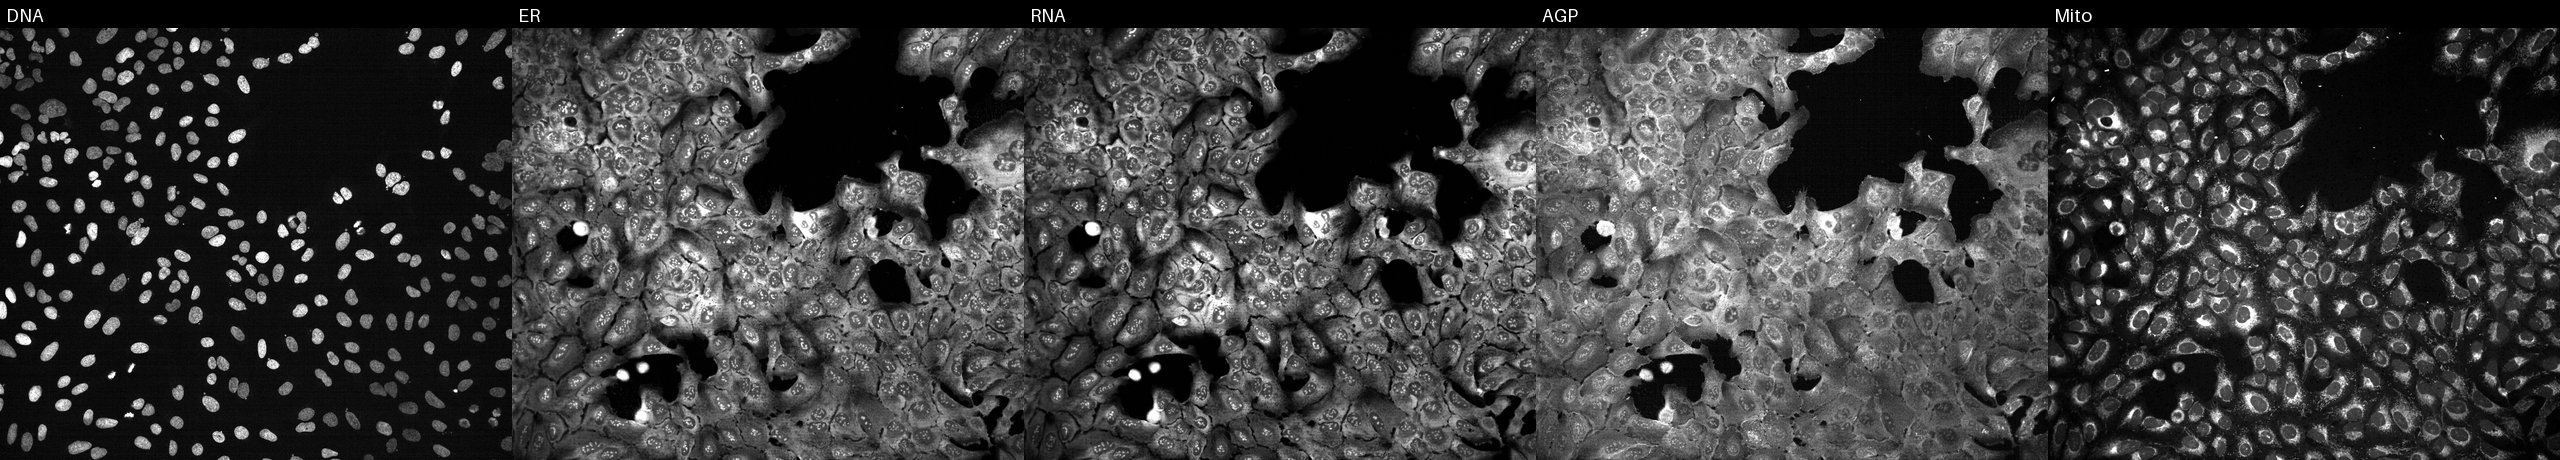
JUMP Cell Painting — CRISPR plate. U2OS cells with CHAT knocked out by CRISPR (JUMP id JCP2022_801278). The five panels, left to right, show DNA (nuclei); ER (endoplasmic reticulum); RNA (nucleoli and cytoplasmic RNA); AGP (actin cytoskeleton, Golgi, and plasma membrane); Mito (mitochondria).